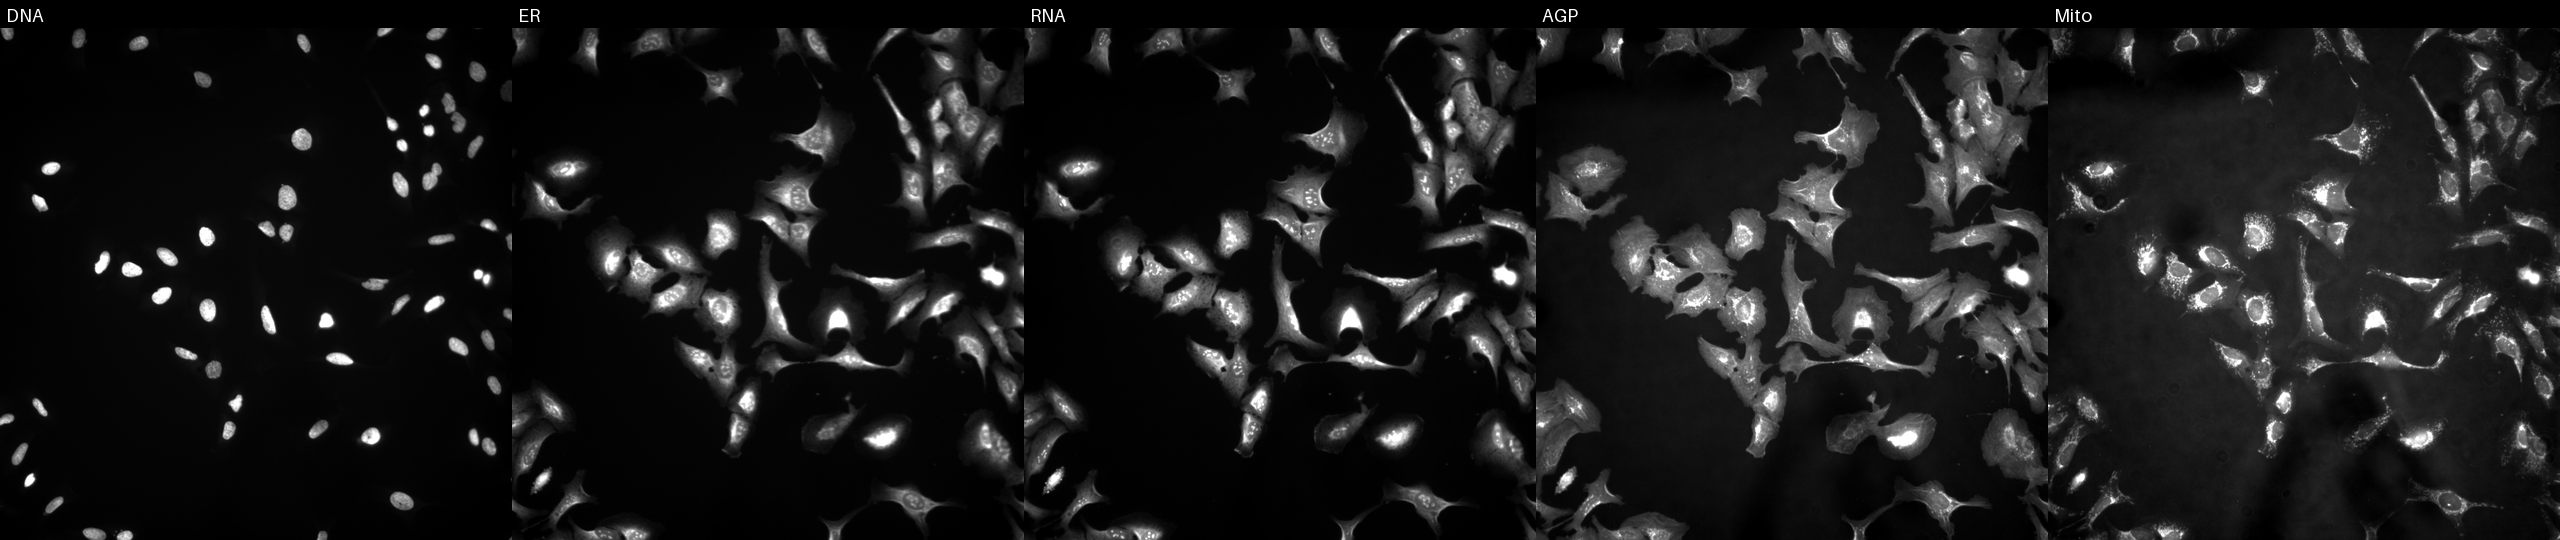
Five-channel Cell Painting image of U2OS cells transduced with an ORF construct for N4BP2L1. Panels show, left to right, DNA (nuclei); ER (endoplasmic reticulum); RNA (nucleoli and cytoplasmic RNA); AGP (actin cytoskeleton, Golgi, and plasma membrane); Mito (mitochondria).